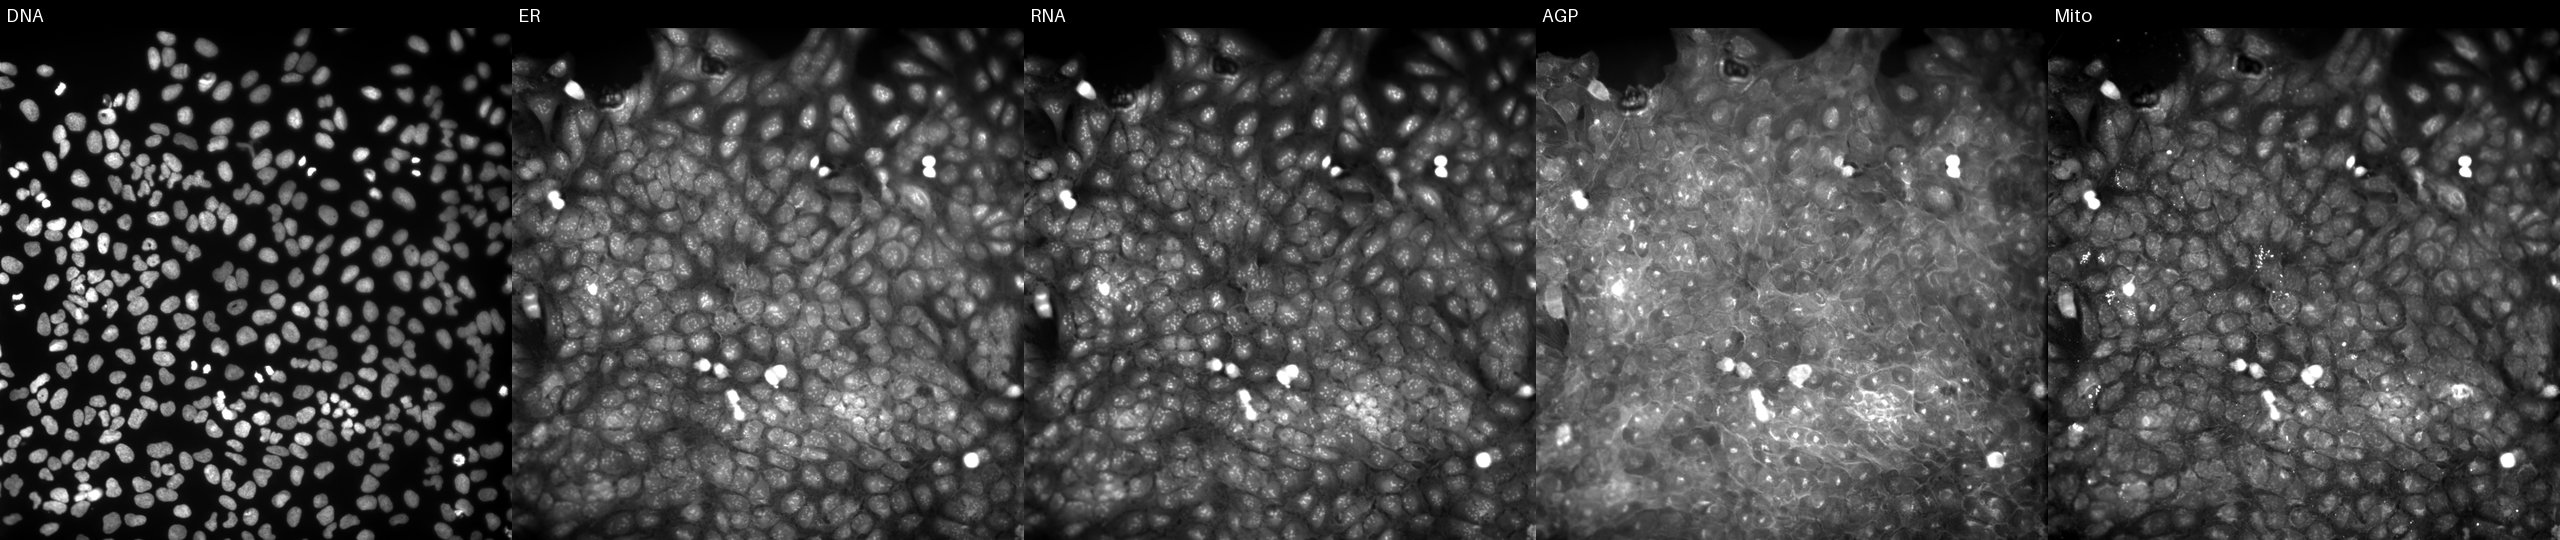
High-content fluorescence microscopy (Cell Painting). Cell line: U2OS. Perturbation: perturbed with a small-molecule compound (InChIKey WTIBRRQFRBSGKK-UHFFFAOYSA-N) (JUMP id JCP2022_101056). Channels (left→right): DNA (nuclei); ER (endoplasmic reticulum); RNA (nucleoli and cytoplasmic RNA); AGP (actin cytoskeleton, Golgi, and plasma membrane); Mito (mitochondria).